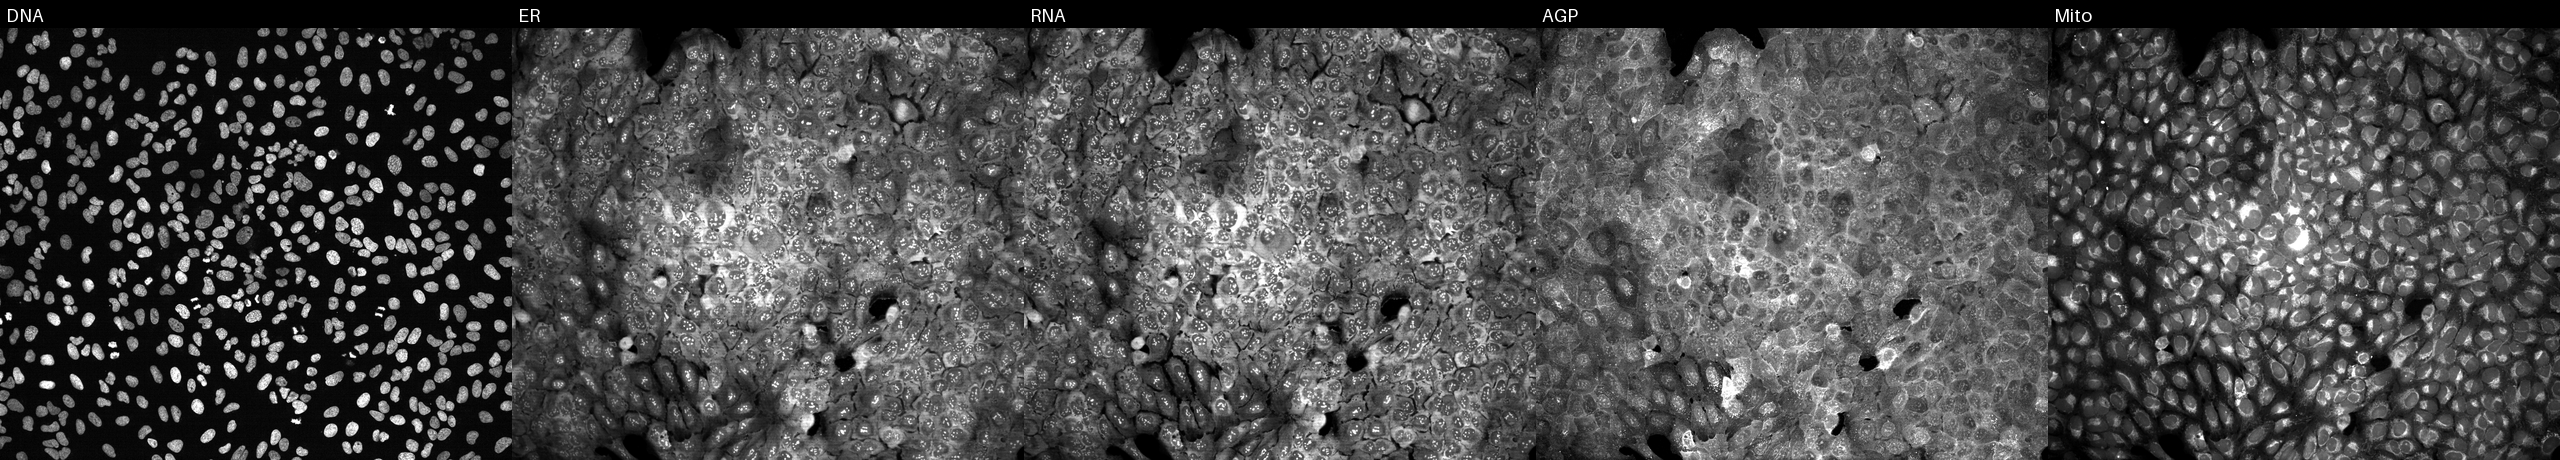
High-content fluorescence microscopy (Cell Painting). Cell line: U2OS. Perturbation: CRISPR-edited to disrupt ABCC6 (JUMP id JCP2022_800048). The five panels, left to right, show DNA (nuclei); ER (endoplasmic reticulum); RNA (nucleoli and cytoplasmic RNA); AGP (actin cytoskeleton, Golgi, and plasma membrane); Mito (mitochondria). Source 13, plate CP-CC9-R5-01, well D19.